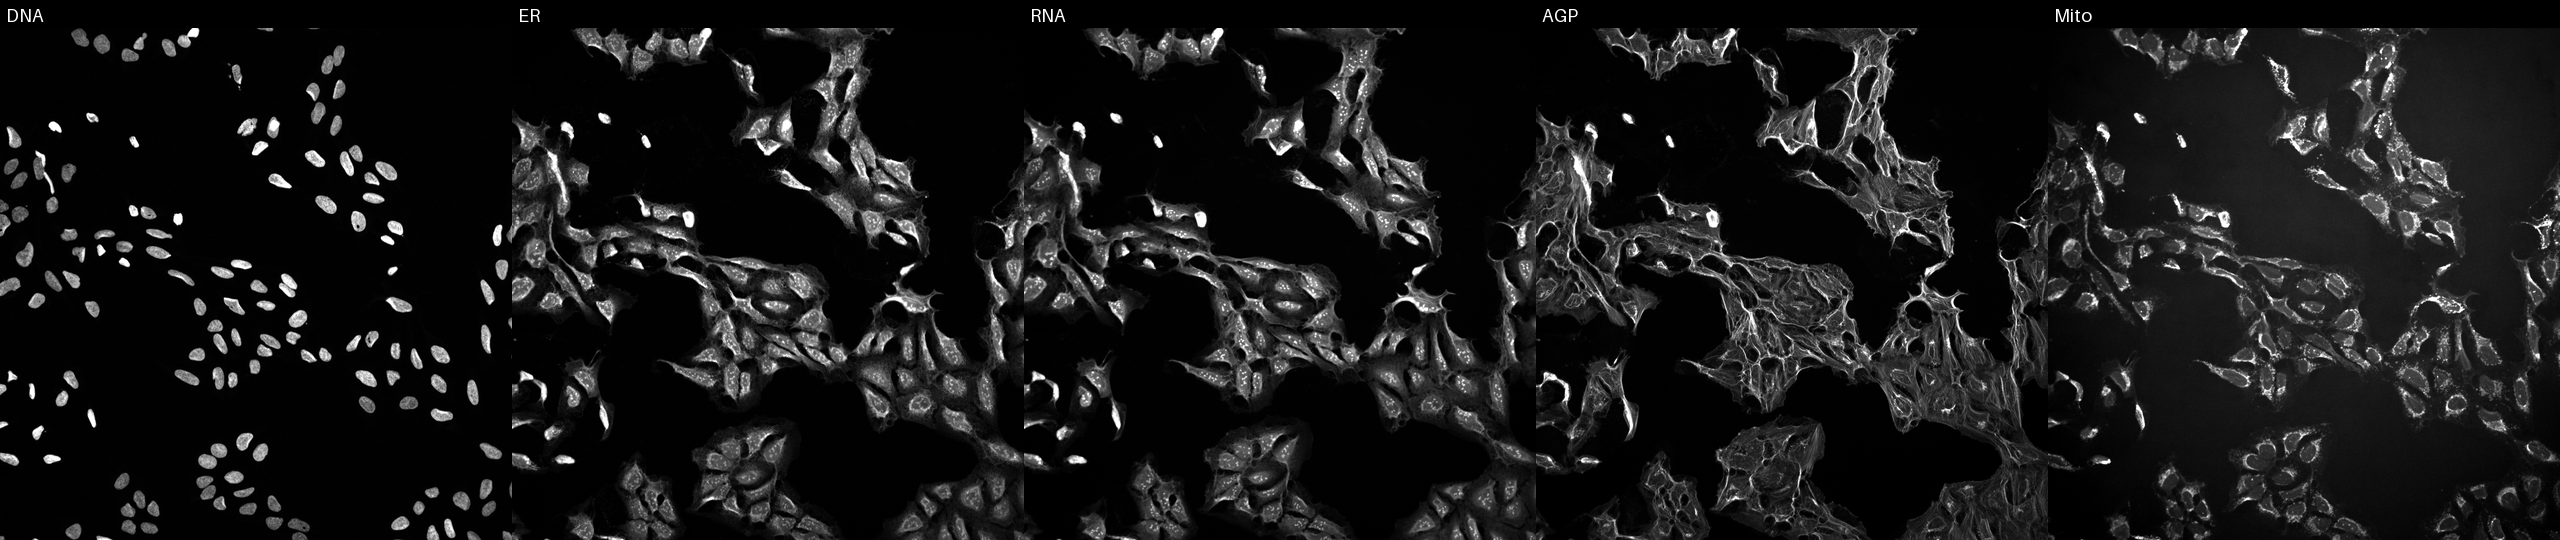
U2OS cells, Cell Painting assay, treated with DMSO vehicle only (negative control). From left to right: DNA, ER, RNA, AGP, and Mito. Each panel is percentile-stretched 16-bit fluorescence. Source 10, plate Dest210726-160150, well L03.